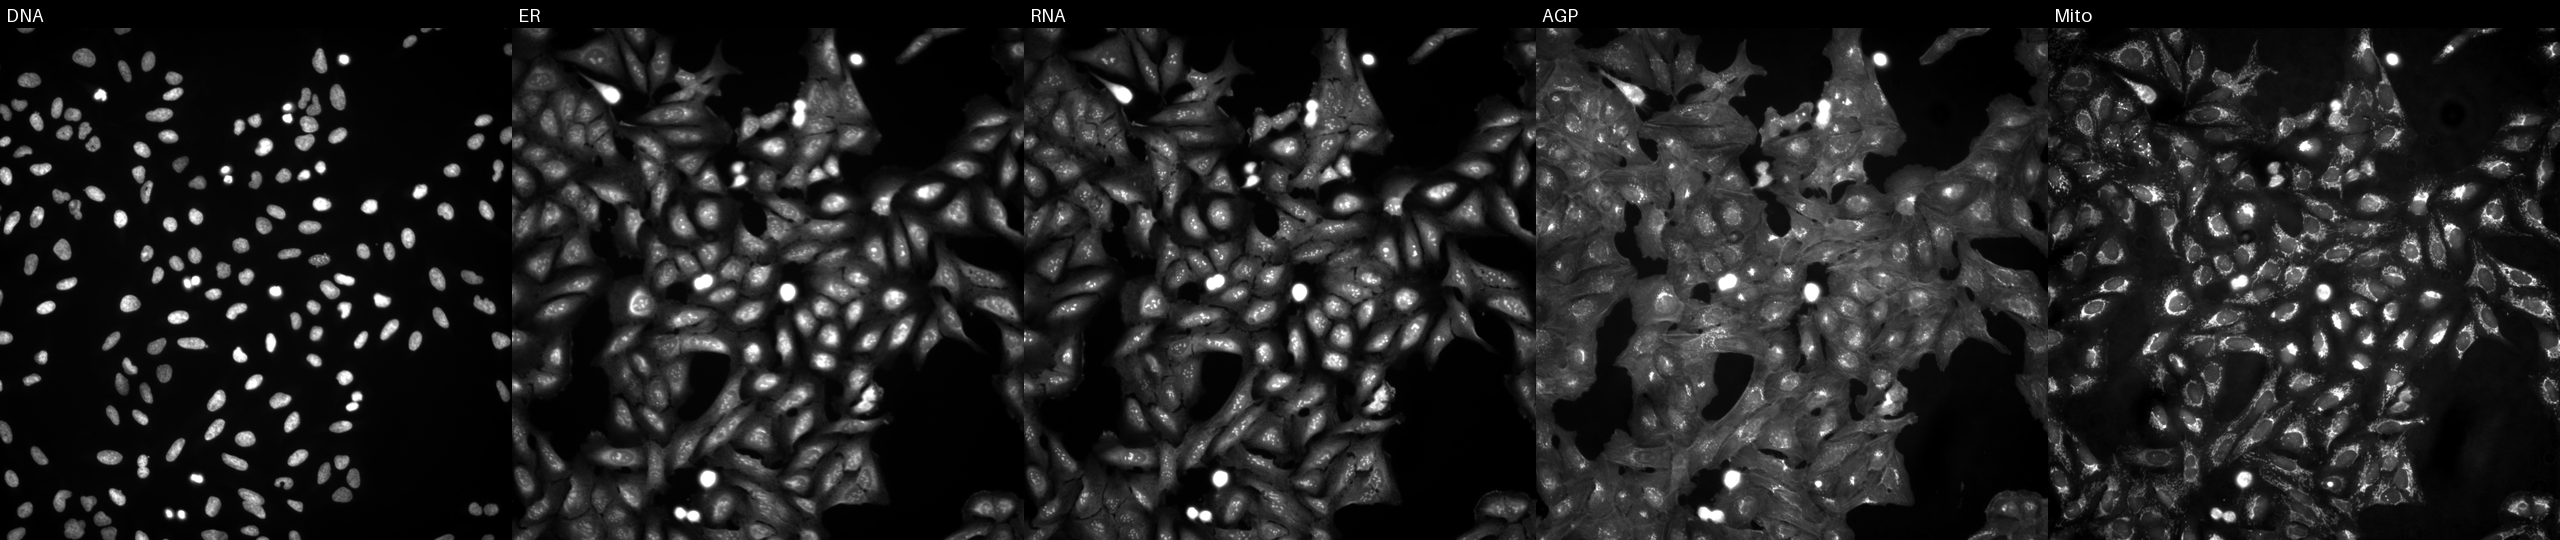
U2OS cells, Cell Painting assay, untreated (empty-well control) (JUMP id JCP2022_999999). The five panels, left to right, show Hoechst 33342, concanavalin A, SYTO 14, phalloidin and WGA, MitoTracker. Each panel is percentile-stretched 16-bit fluorescence.